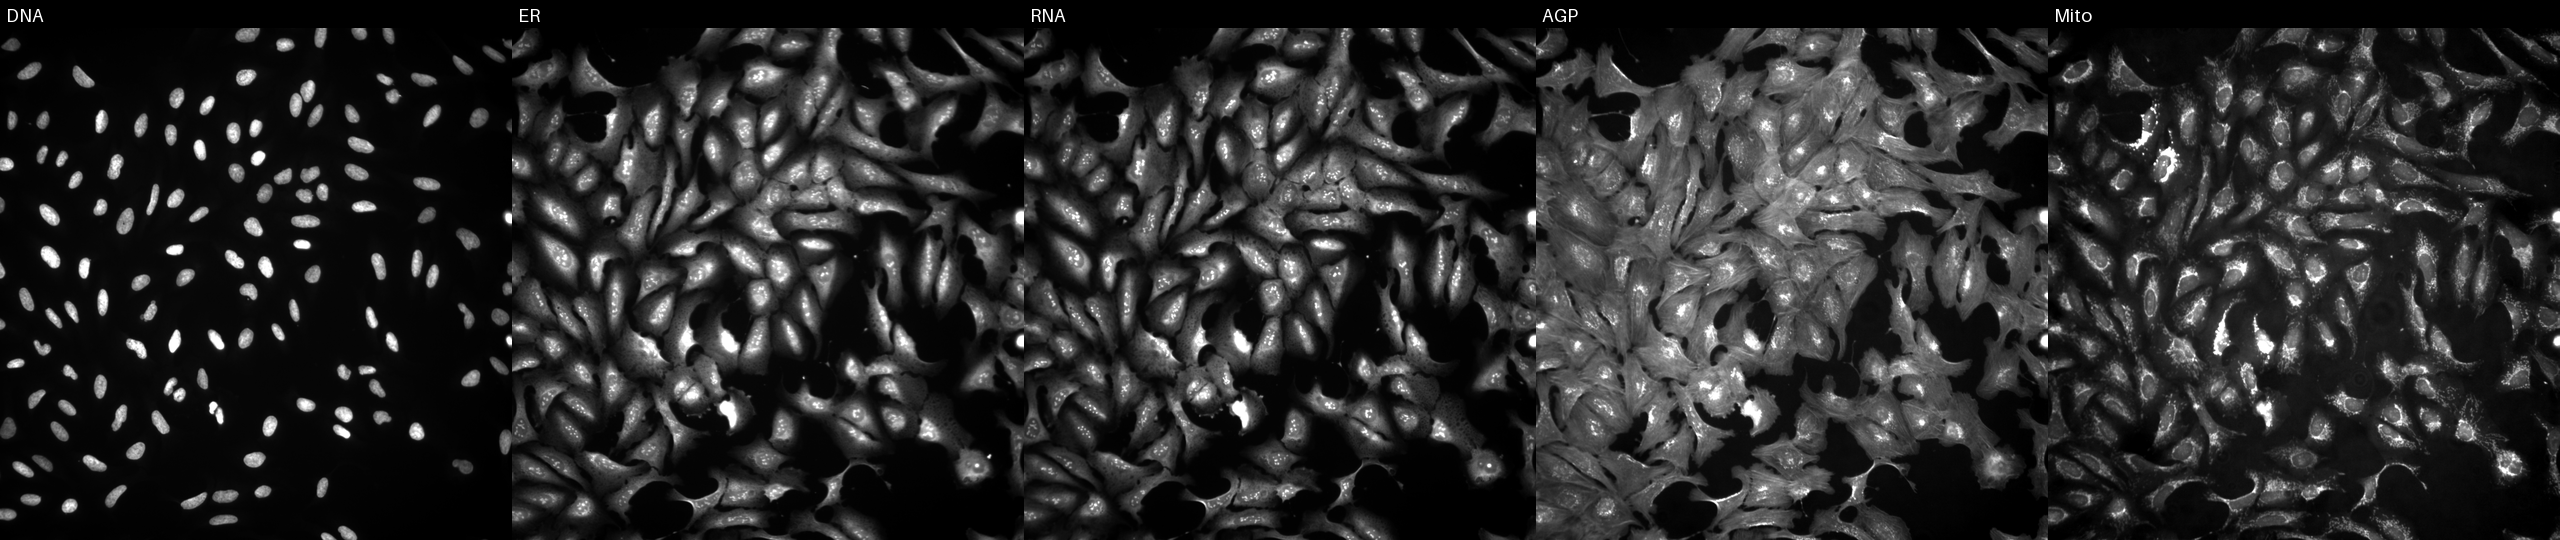
High-content fluorescence microscopy (Cell Painting). Cell line: U2OS. Perturbation: overexpressing CCL16 via ORF transduction (JUMP id JCP2022_901402). The five panels, left to right, show DNA, ER, RNA, AGP, and Mito. Source 4, plate BR00124784, well J17.